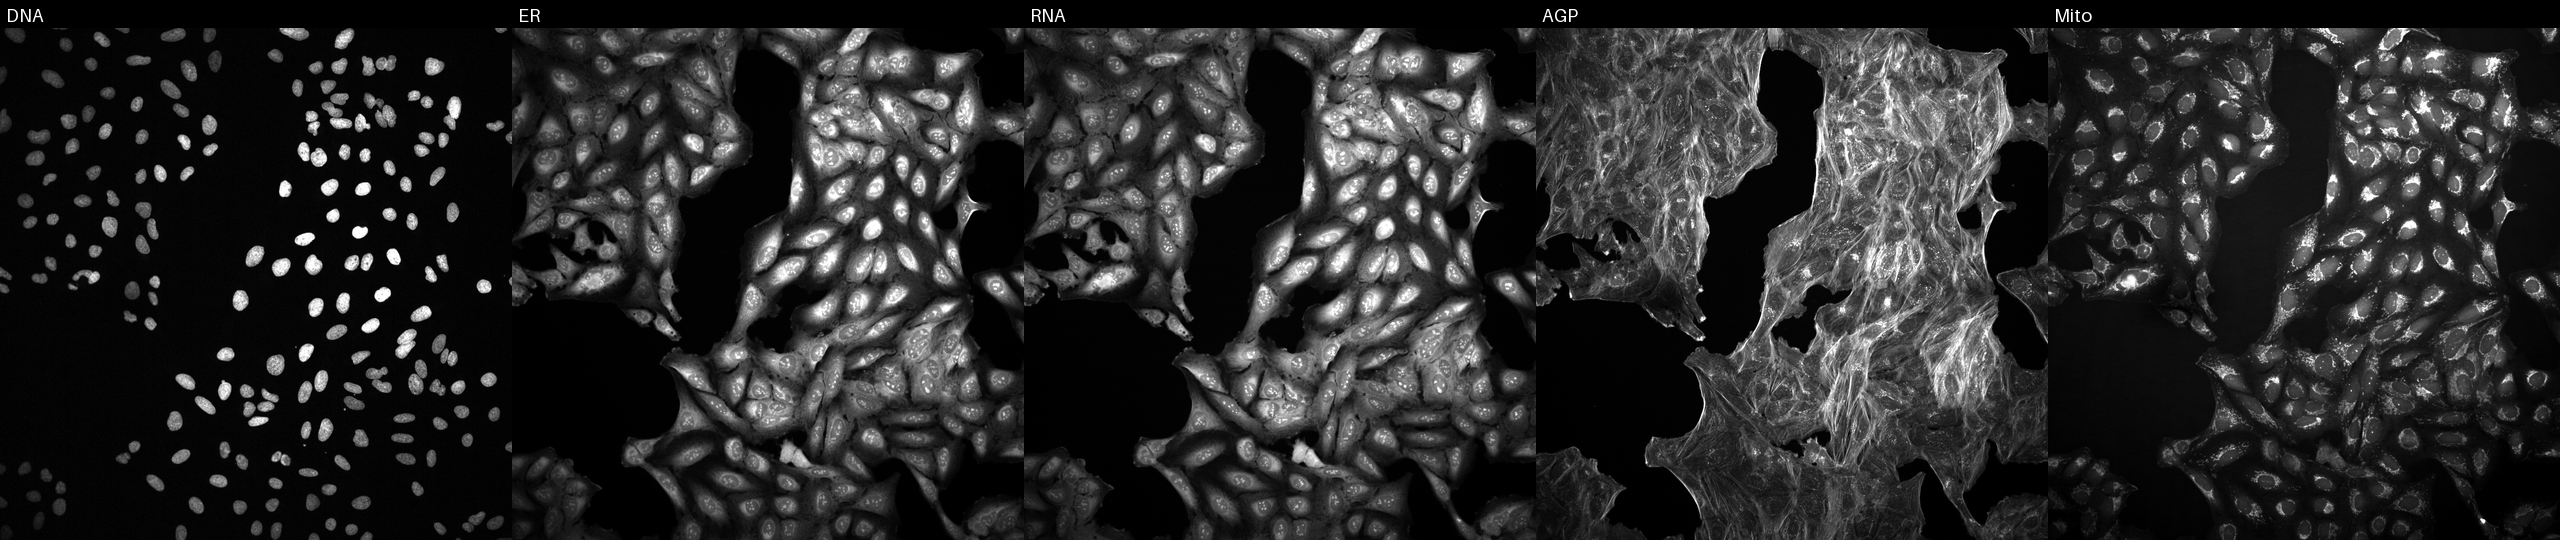
Five-channel Cell Painting image of U2OS cells exposed to a small-molecule compound (InChIKey DSLRVRBSNLHVBH-UHFFFAOYSA-N) [SMILES: OCc1ccc(CO)o1]. From left to right: Hoechst 33342, concanavalin A, SYTO 14, phalloidin and WGA, MitoTracker.